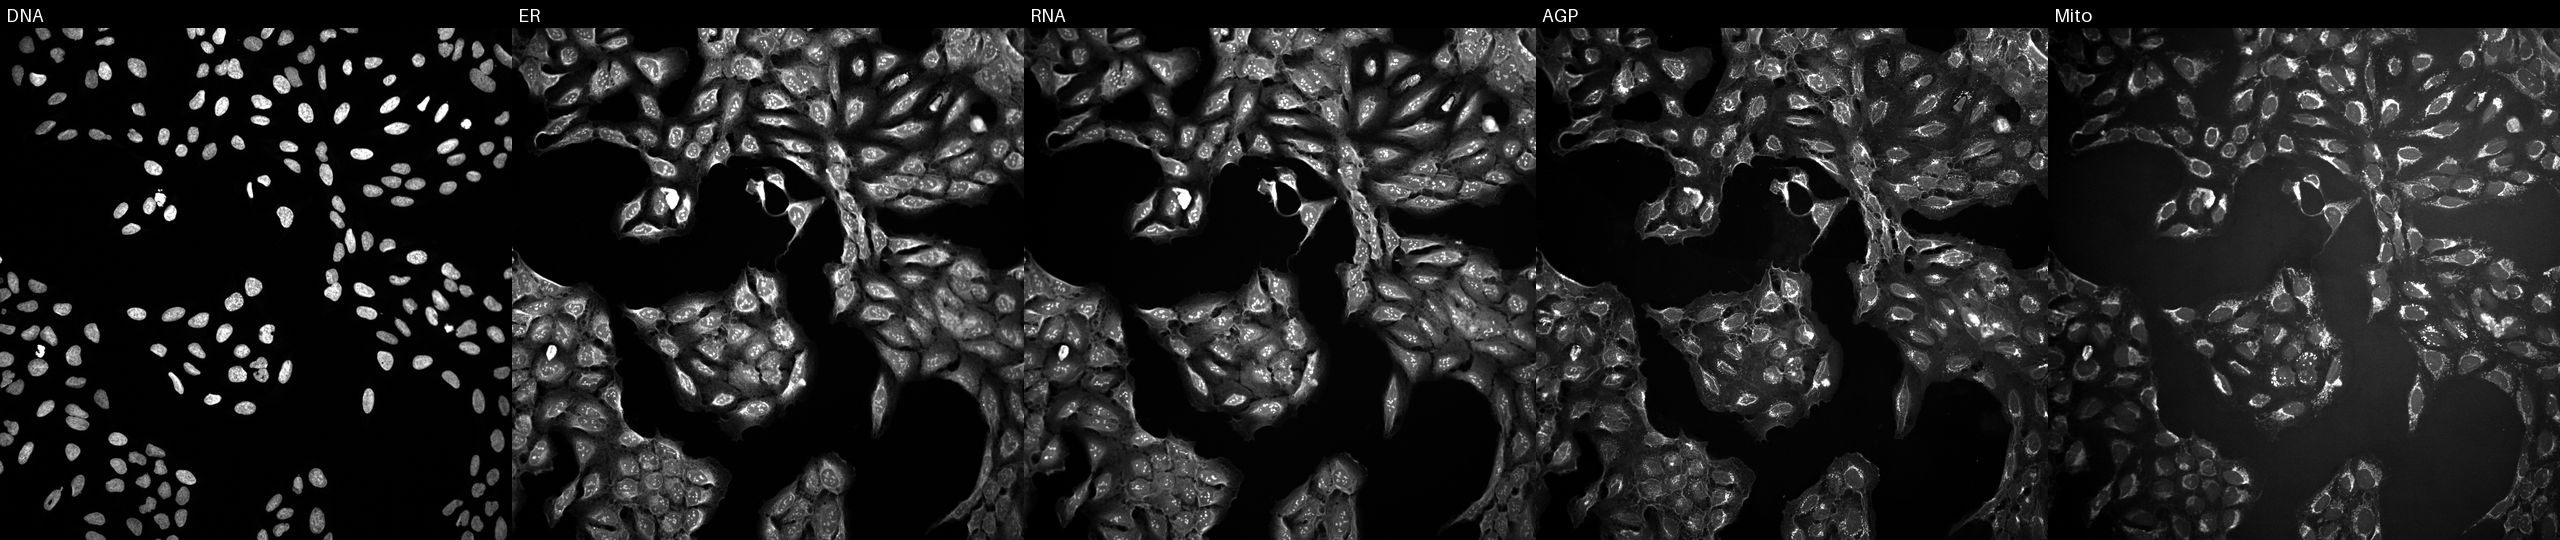
This image strip shows the five Cell Painting channels for a single field of U2OS cells exposed to a small-molecule compound (InChIKey NLSSUSRERAMBTA-UHFFFAOYSA-N) (JUMP id JCP2022_059825). Channels (left→right): Hoechst 33342, concanavalin A, SYTO 14, phalloidin and WGA, MitoTracker.